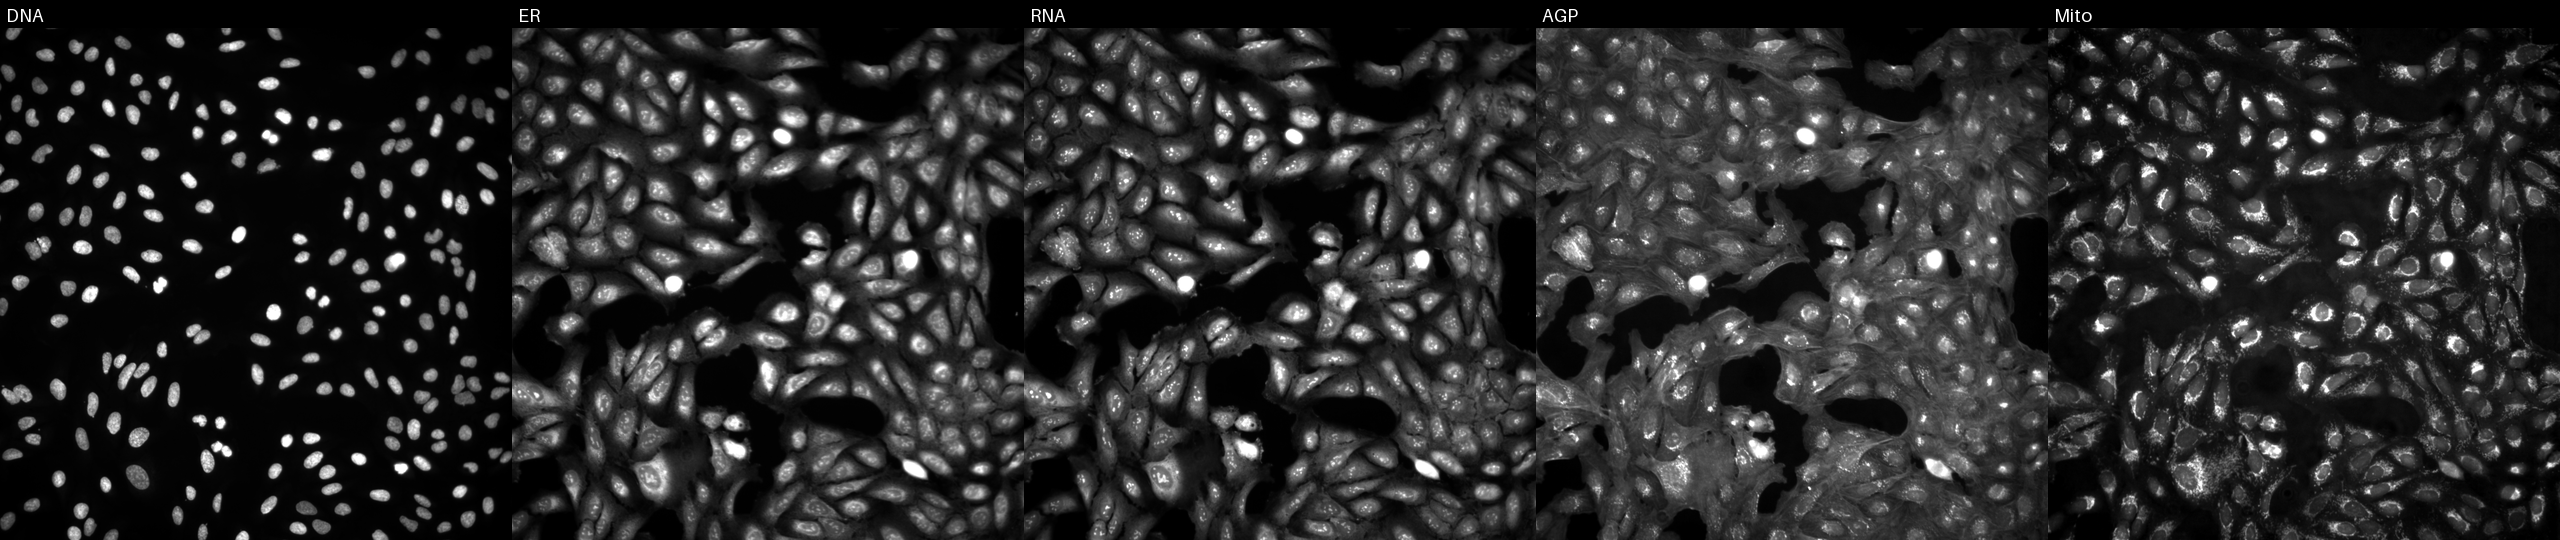
U2OS cells, Cell Painting assay, untreated (empty-well control) (JUMP id JCP2022_999999). Channels (left→right): DNA (nuclei); ER (endoplasmic reticulum); RNA (nucleoli and cytoplasmic RNA); AGP (actin cytoskeleton, Golgi, and plasma membrane); Mito (mitochondria). Each panel is percentile-stretched 16-bit fluorescence. Source 4, plate BR00124793, well J17.